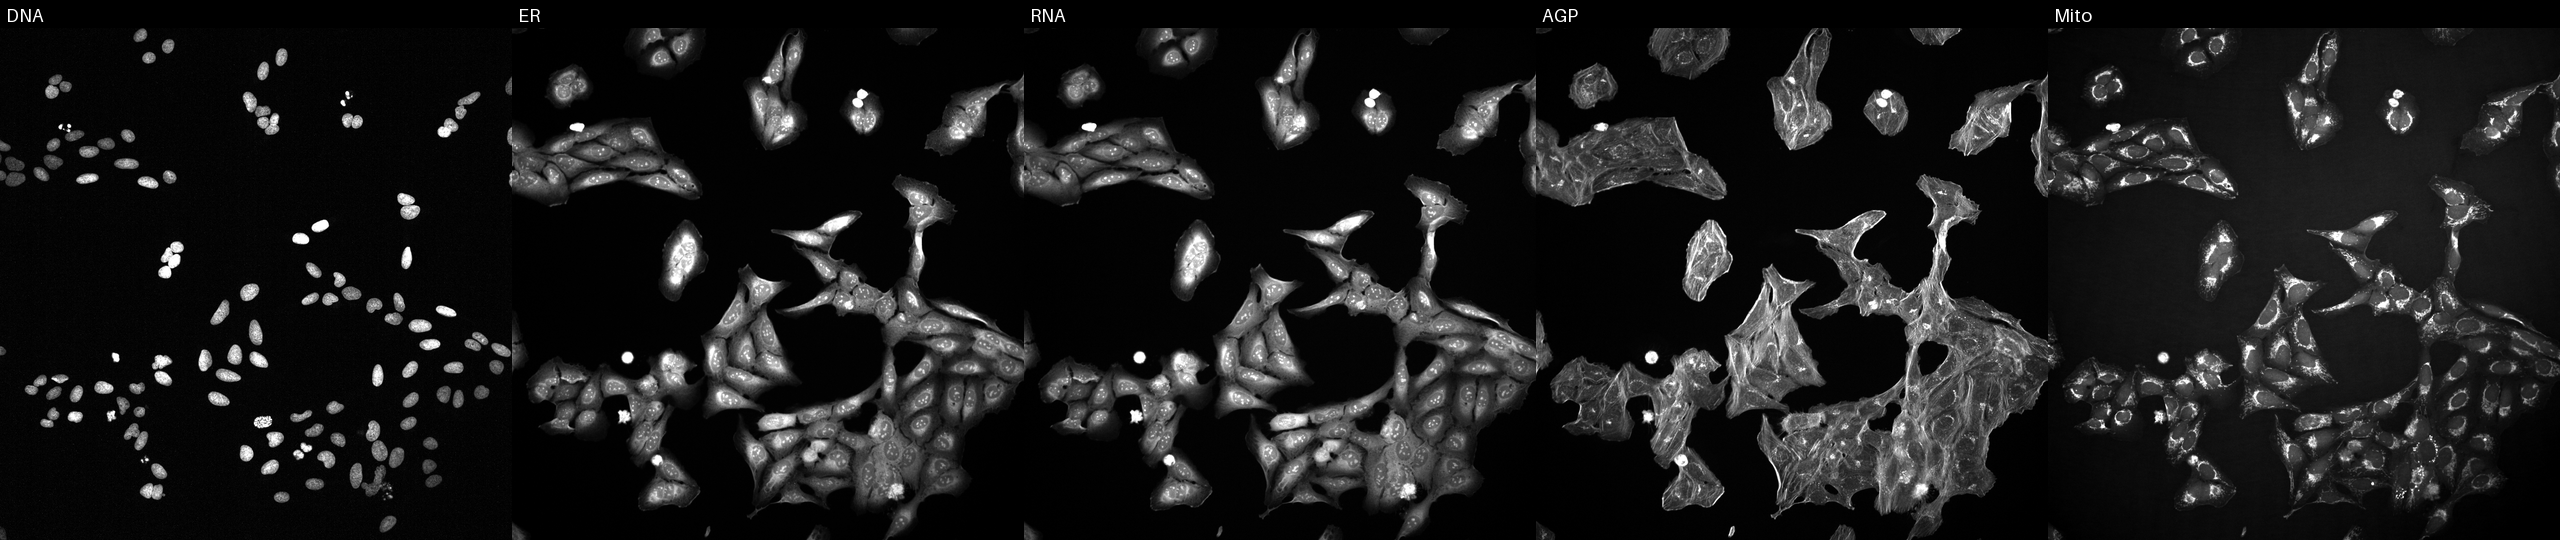
U2OS cells, Cell Painting assay, treated with a small-molecule compound (InChIKey JZCCPYFCLUAFGR-UHFFFAOYSA-N) (JUMP id JCP2022_043072). The five panels, left to right, show DNA, ER, RNA, AGP, and Mito. Each panel is percentile-stretched 16-bit fluorescence.